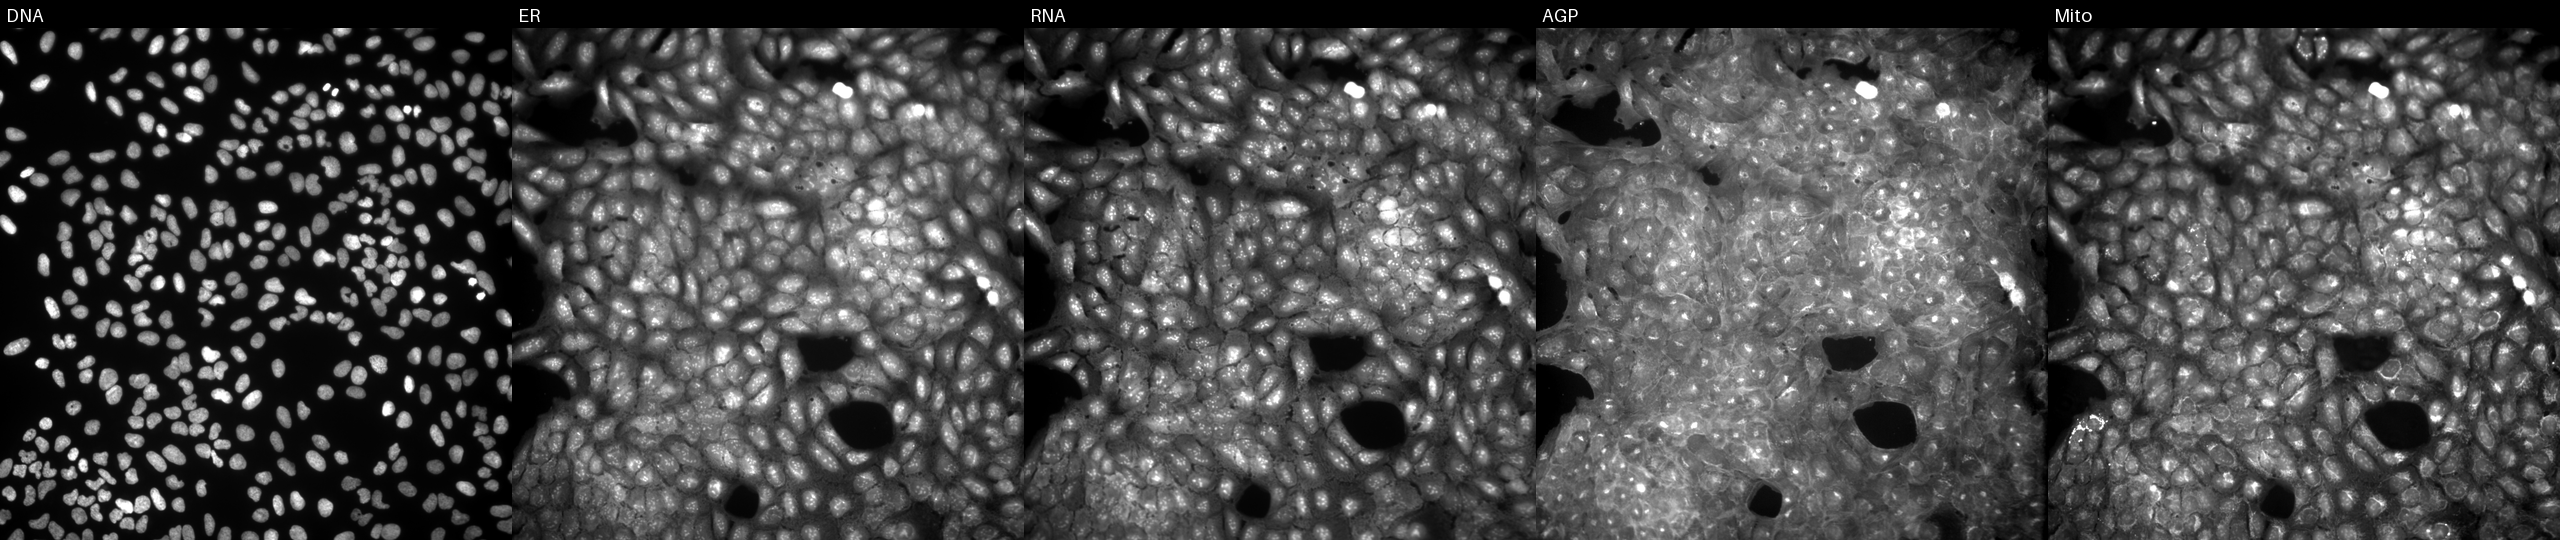
U2OS cells, Cell Painting assay, exposed to a small-molecule compound. The five panels, left to right, show DNA, ER, RNA, AGP, and Mito. Each panel is percentile-stretched 16-bit fluorescence. Source 9, plate GR00003382, well W28.